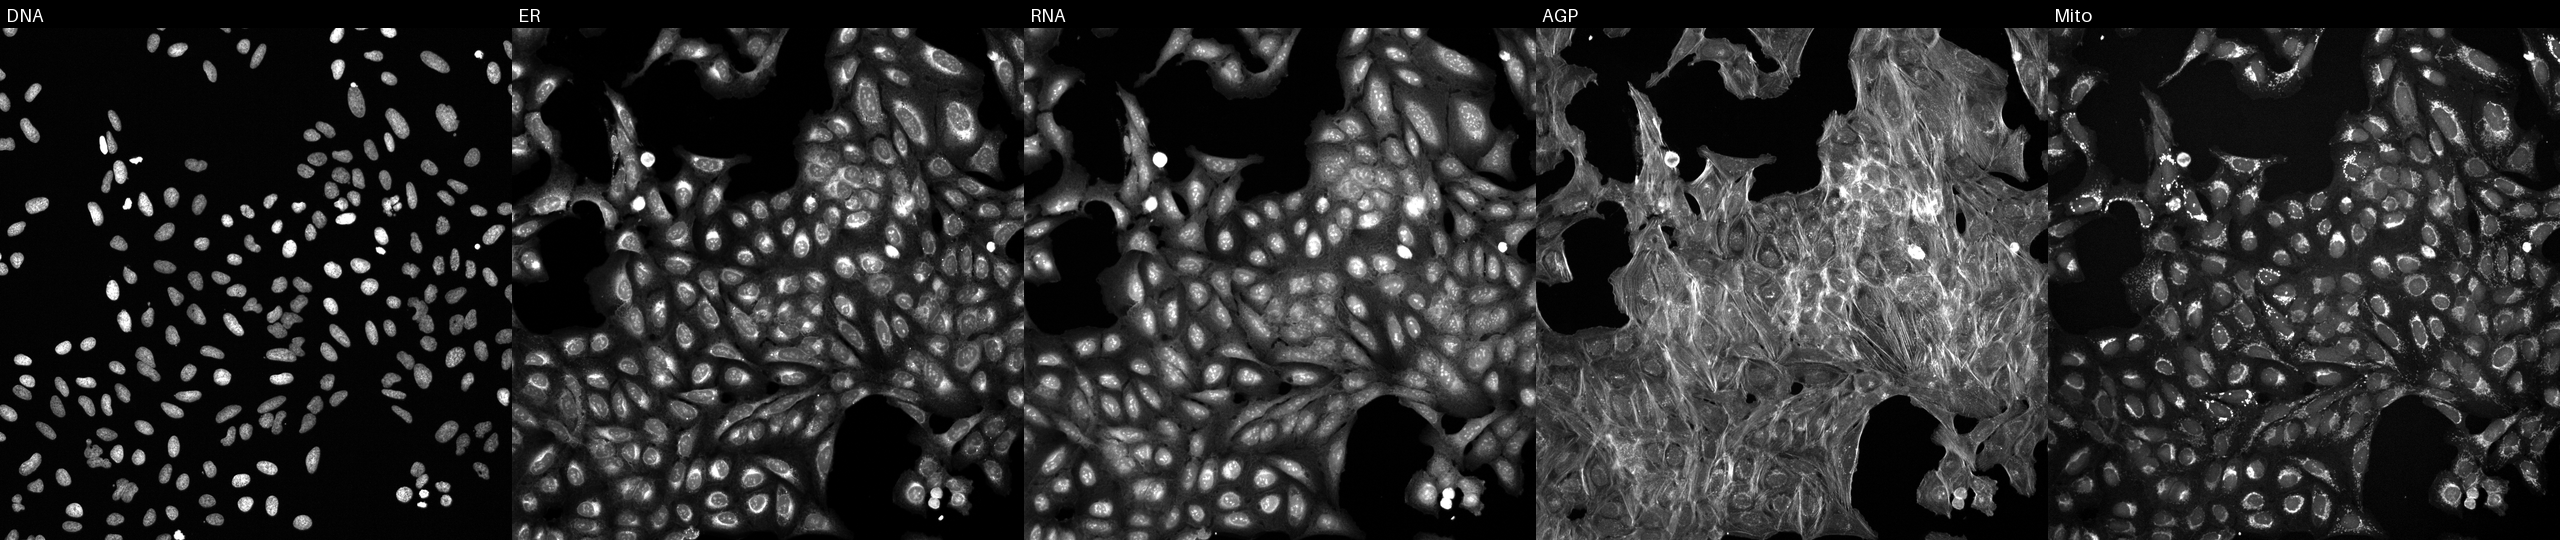
U2OS cells, Cell Painting assay, treated with a small-molecule compound (JUMP id JCP2022_100500). From left to right: DNA (nuclei); ER (endoplasmic reticulum); RNA (nucleoli and cytoplasmic RNA); AGP (actin cytoskeleton, Golgi, and plasma membrane); Mito (mitochondria). Each panel is percentile-stretched 16-bit fluorescence. Source 6, plate 110000293083, well H04.